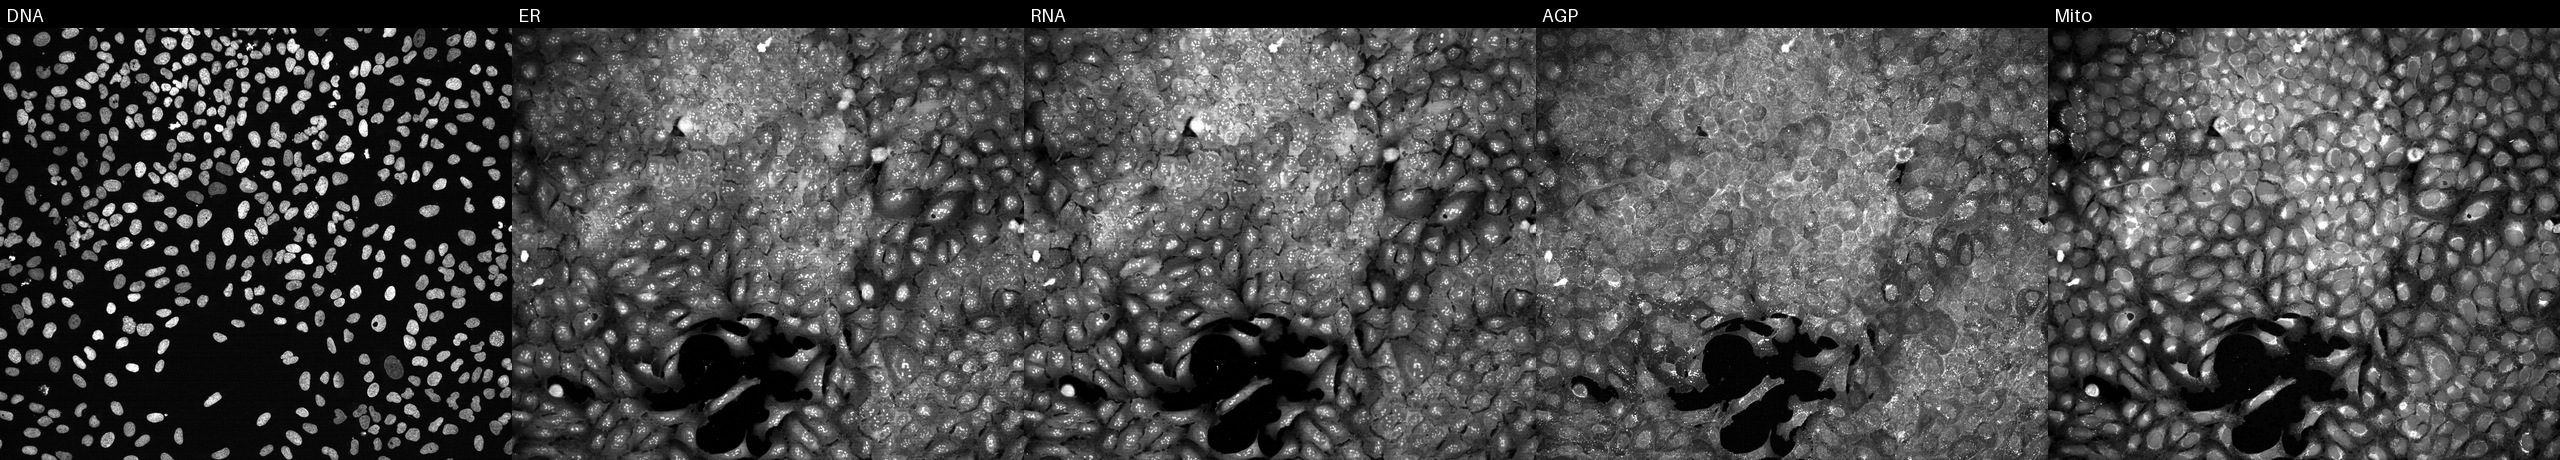
U2OS cells, Cell Painting assay, with FGF7 knocked out by CRISPR (JUMP id JCP2022_802393). Panels show, left to right, DNA, ER, RNA, AGP, and Mito. Each panel is percentile-stretched 16-bit fluorescence.